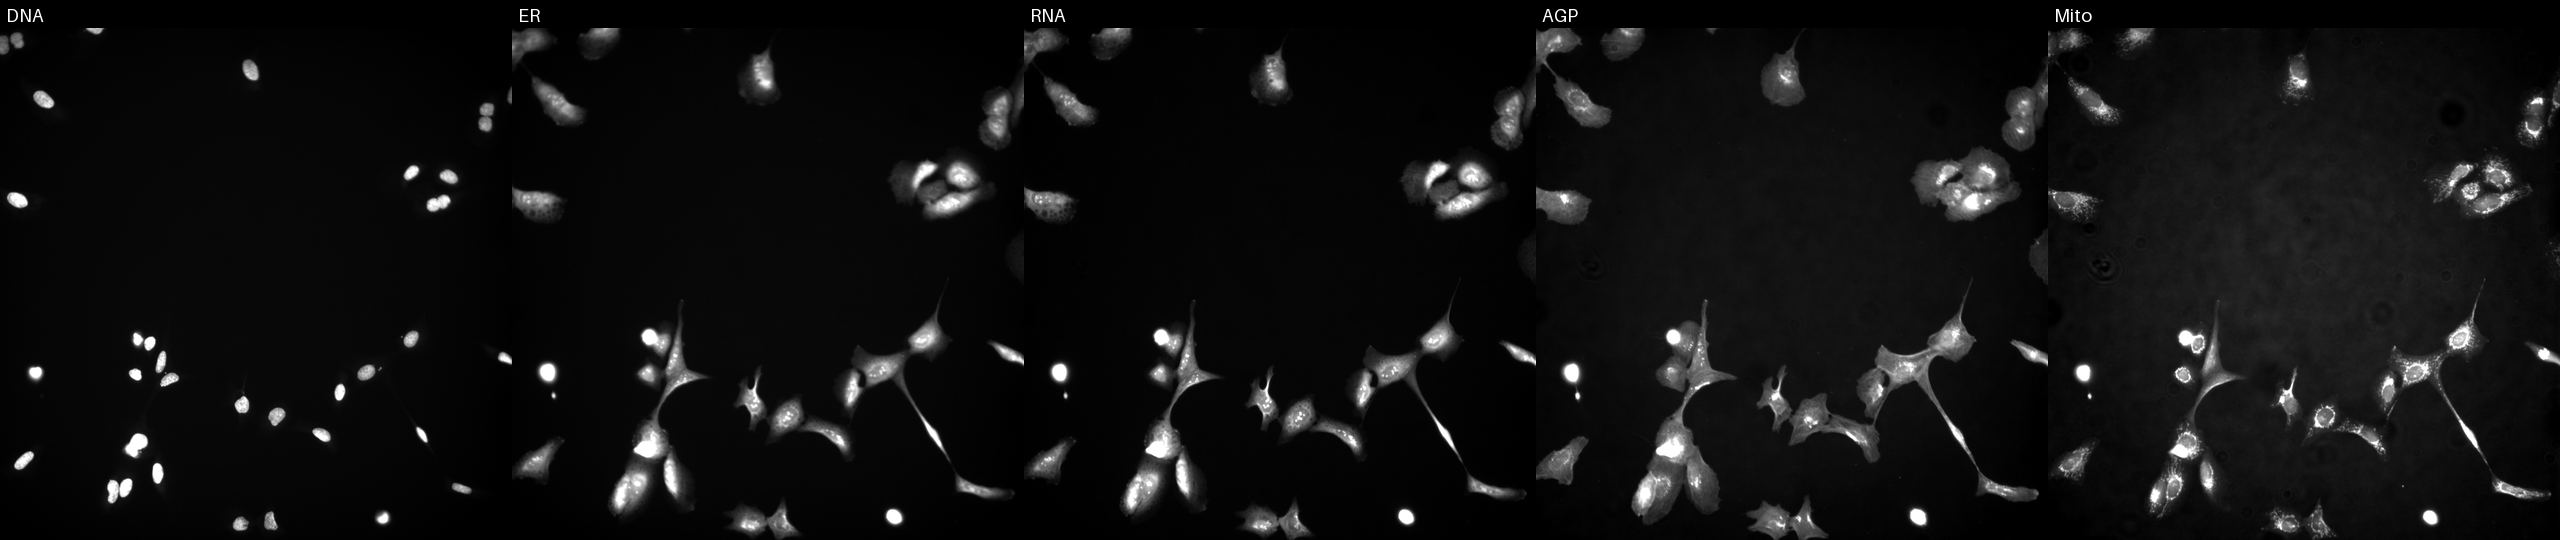
High-content fluorescence microscopy (Cell Painting). Cell line: U2OS. Perturbation: transduced with an ORF construct for ELK3. From left to right: DNA, ER, RNA, AGP, and Mito.